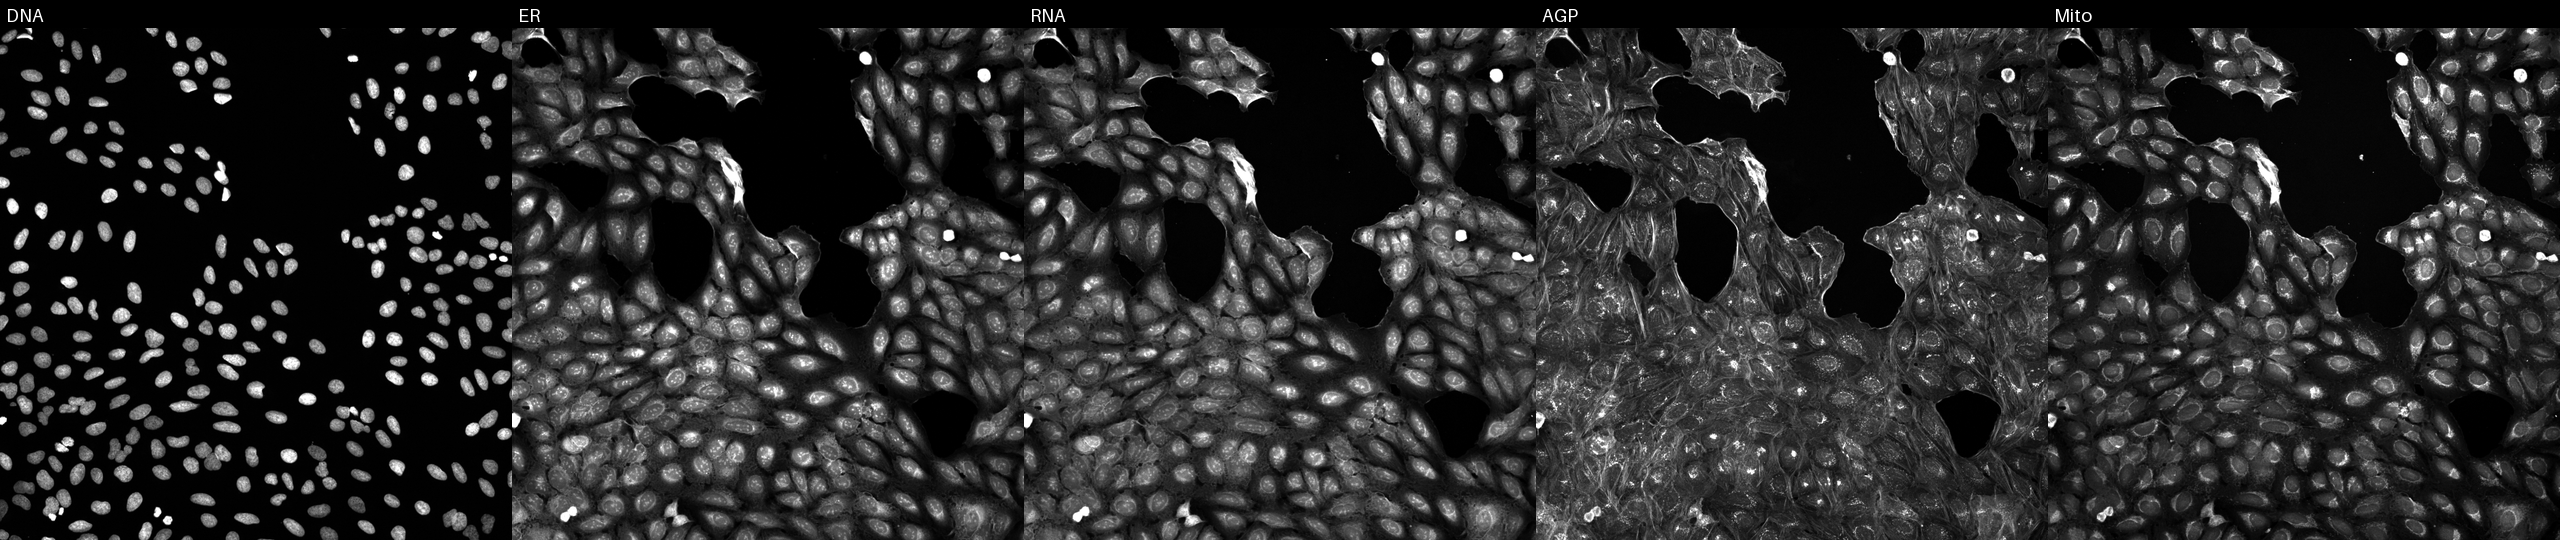
JUMP Cell Painting — COMPOUND plate. U2OS cells treated with a small-molecule compound (InChIKey XQVWKXMKHPTISA-UHFFFAOYSA-N). The five panels, left to right, show Hoechst 33342, concanavalin A, SYTO 14, phalloidin and WGA, MitoTracker.